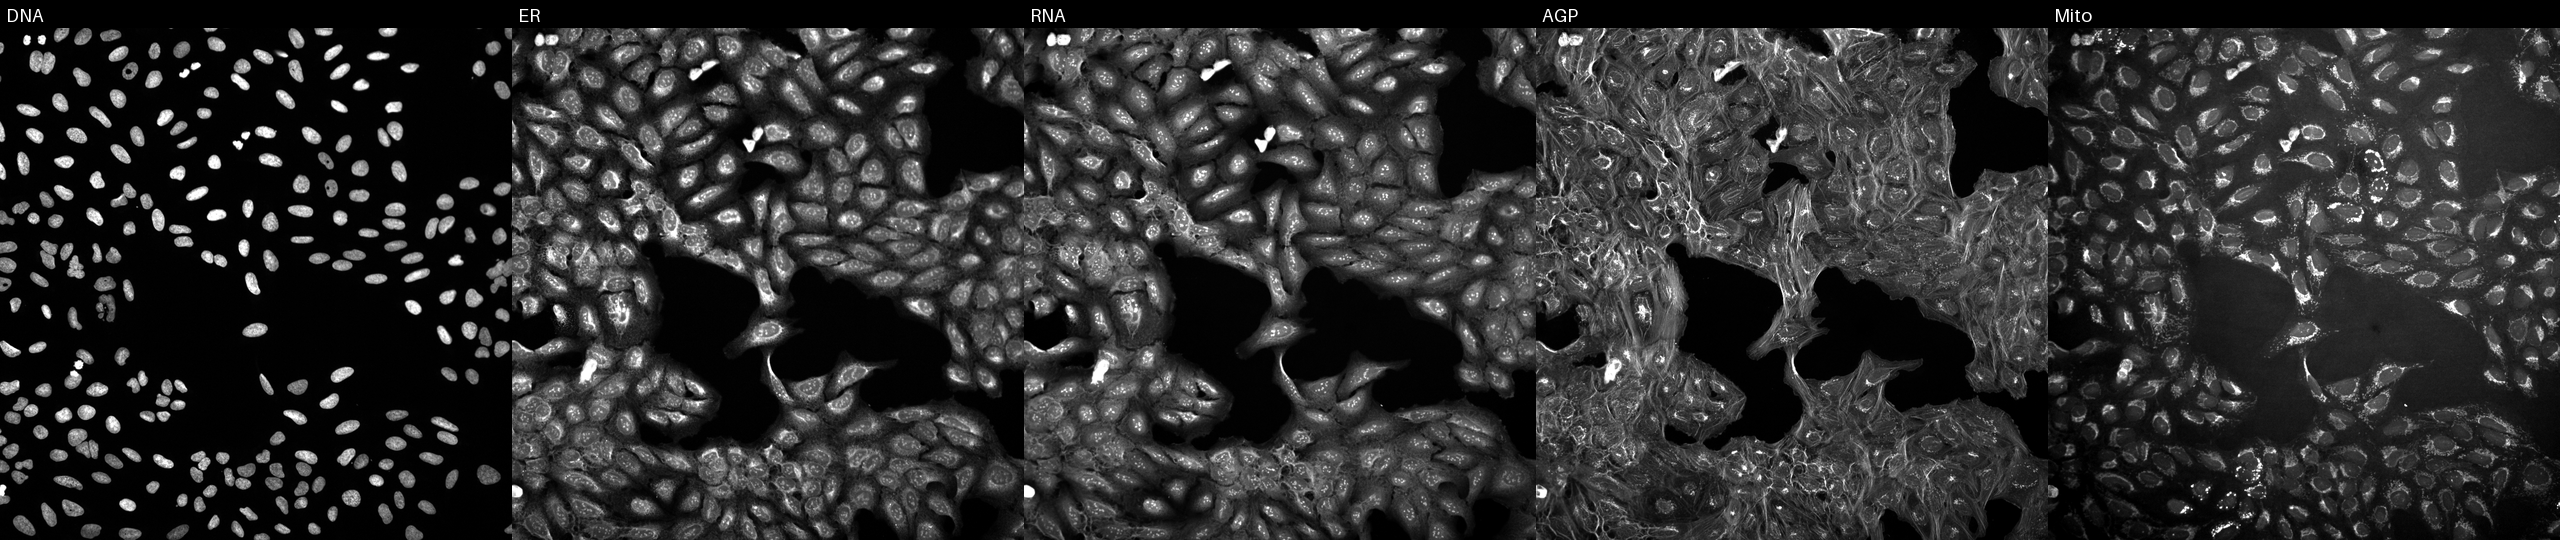
U2OS cells, Cell Painting assay, exposed to a small-molecule compound. The five panels, left to right, show DNA, ER, RNA, AGP, and Mito. Each panel is percentile-stretched 16-bit fluorescence. Source 10, plate Dest210531-152324, well E10.